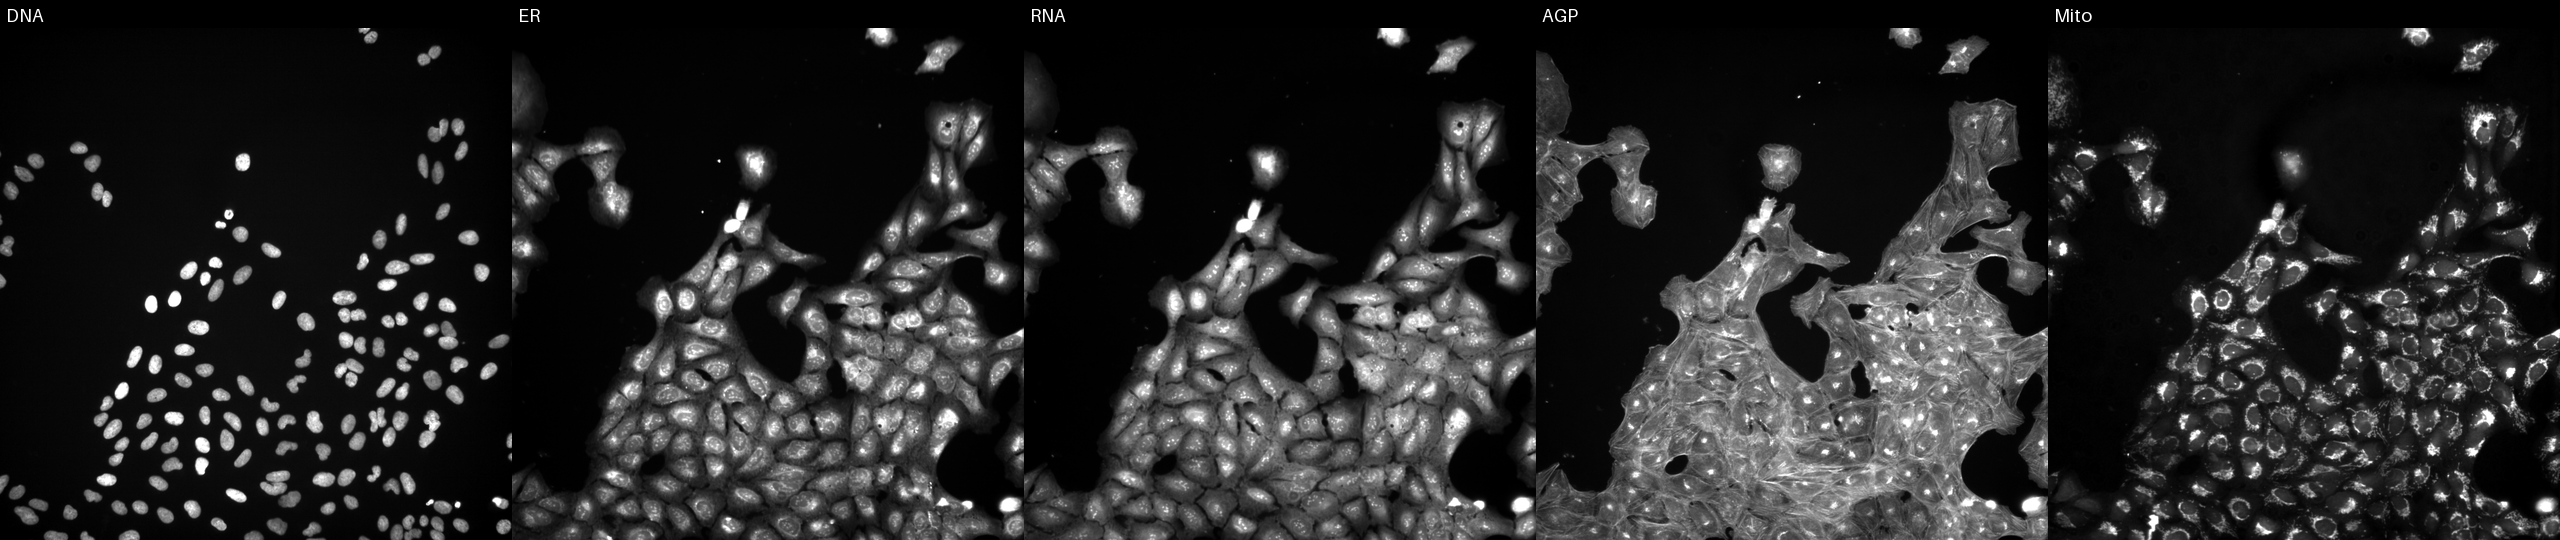
High-content fluorescence microscopy (Cell Painting). Cell line: U2OS. Perturbation: treated with DMSO vehicle only (negative control). Channels (left→right): DNA, ER, RNA, AGP, and Mito.